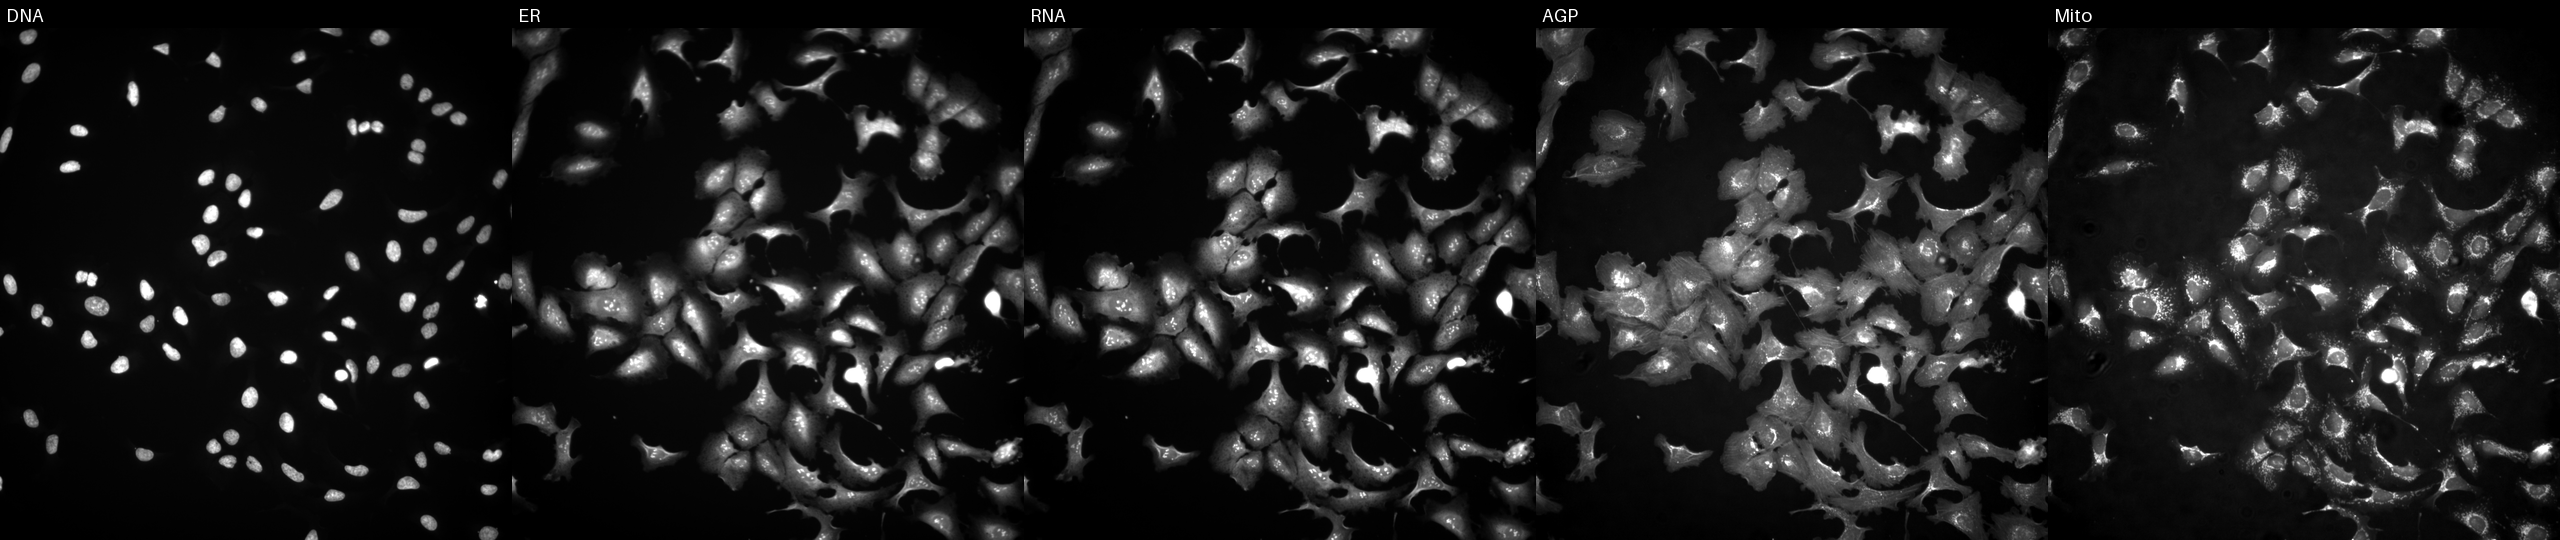
JUMP Cell Painting — ORF plate. U2OS cells overexpressing ELF5 via ORF transduction (JUMP id JCP2022_900465). From left to right: Hoechst 33342, concanavalin A, SYTO 14, phalloidin and WGA, MitoTracker. Source 4, plate BR00117035, well F09.